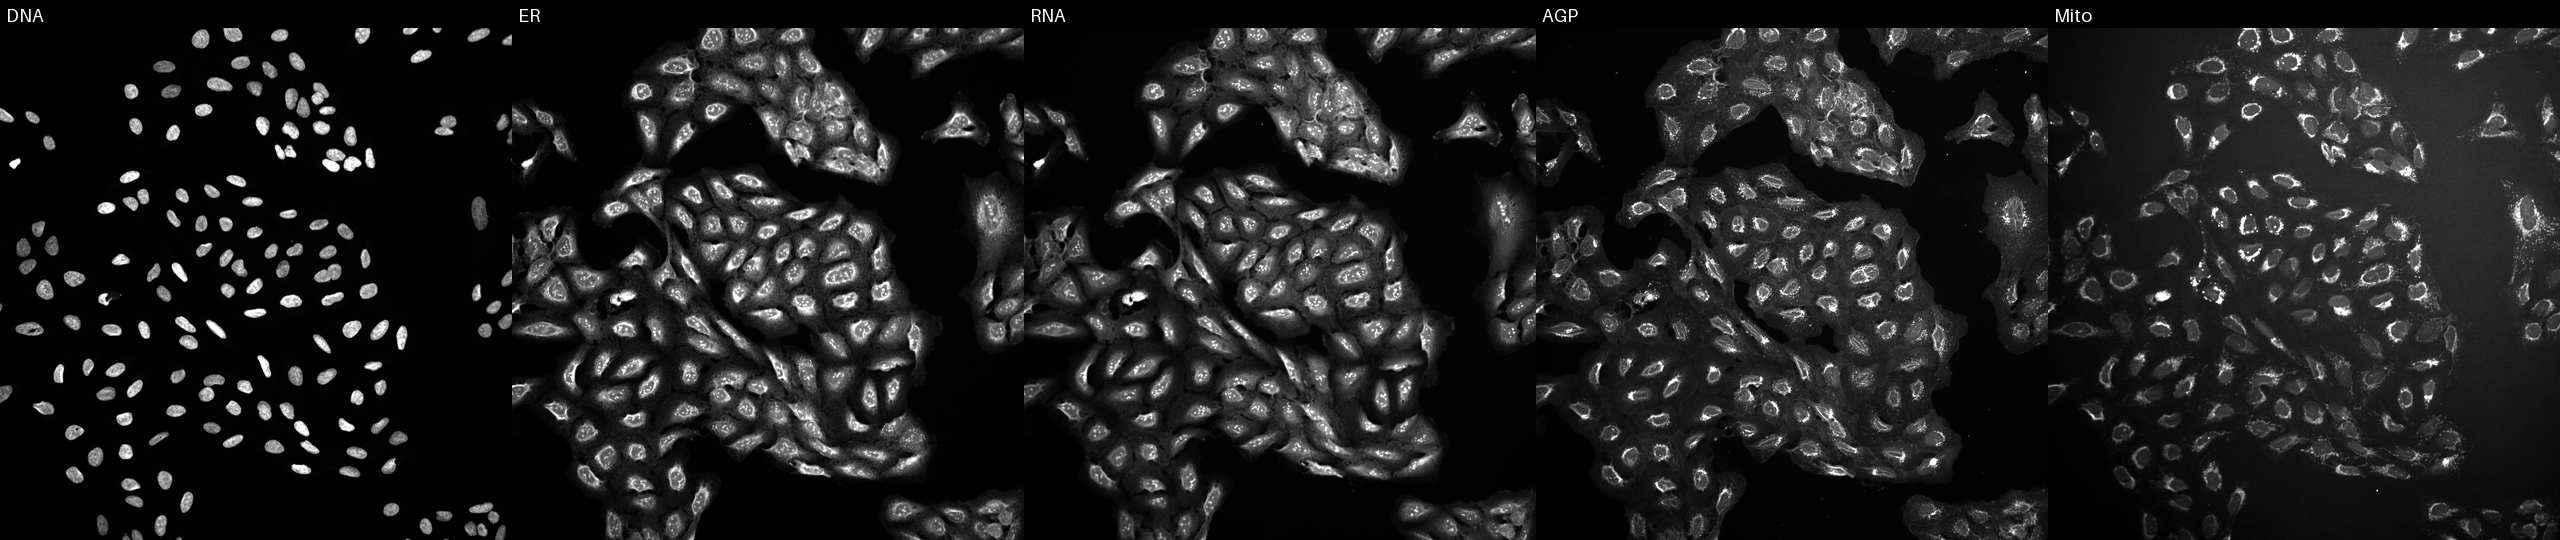
Panels show, left to right, Hoechst 33342, concanavalin A, SYTO 14, phalloidin and WGA, MitoTracker. U2OS osteosarcoma cells exposed to DMSO alone as a negative control (JUMP id JCP2022_033924). Cell Painting assay, JUMP-CP dataset.